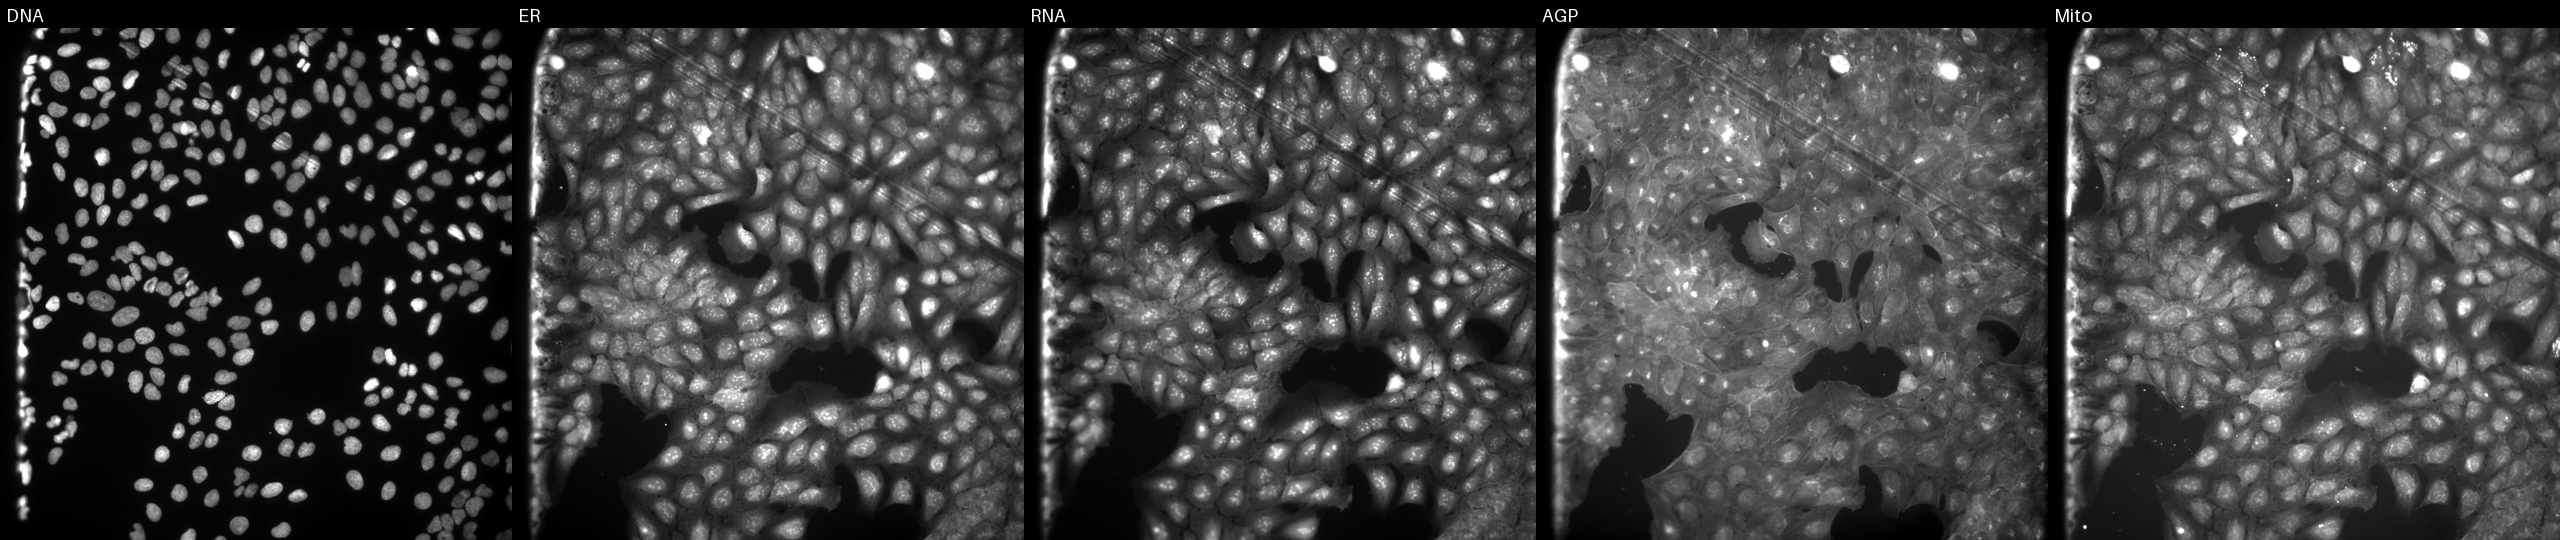
Five-channel Cell Painting image of U2OS cells treated with a small-molecule compound. From left to right: DNA, ER, RNA, AGP, and Mito. Source 9, plate GR00003382, well U03.